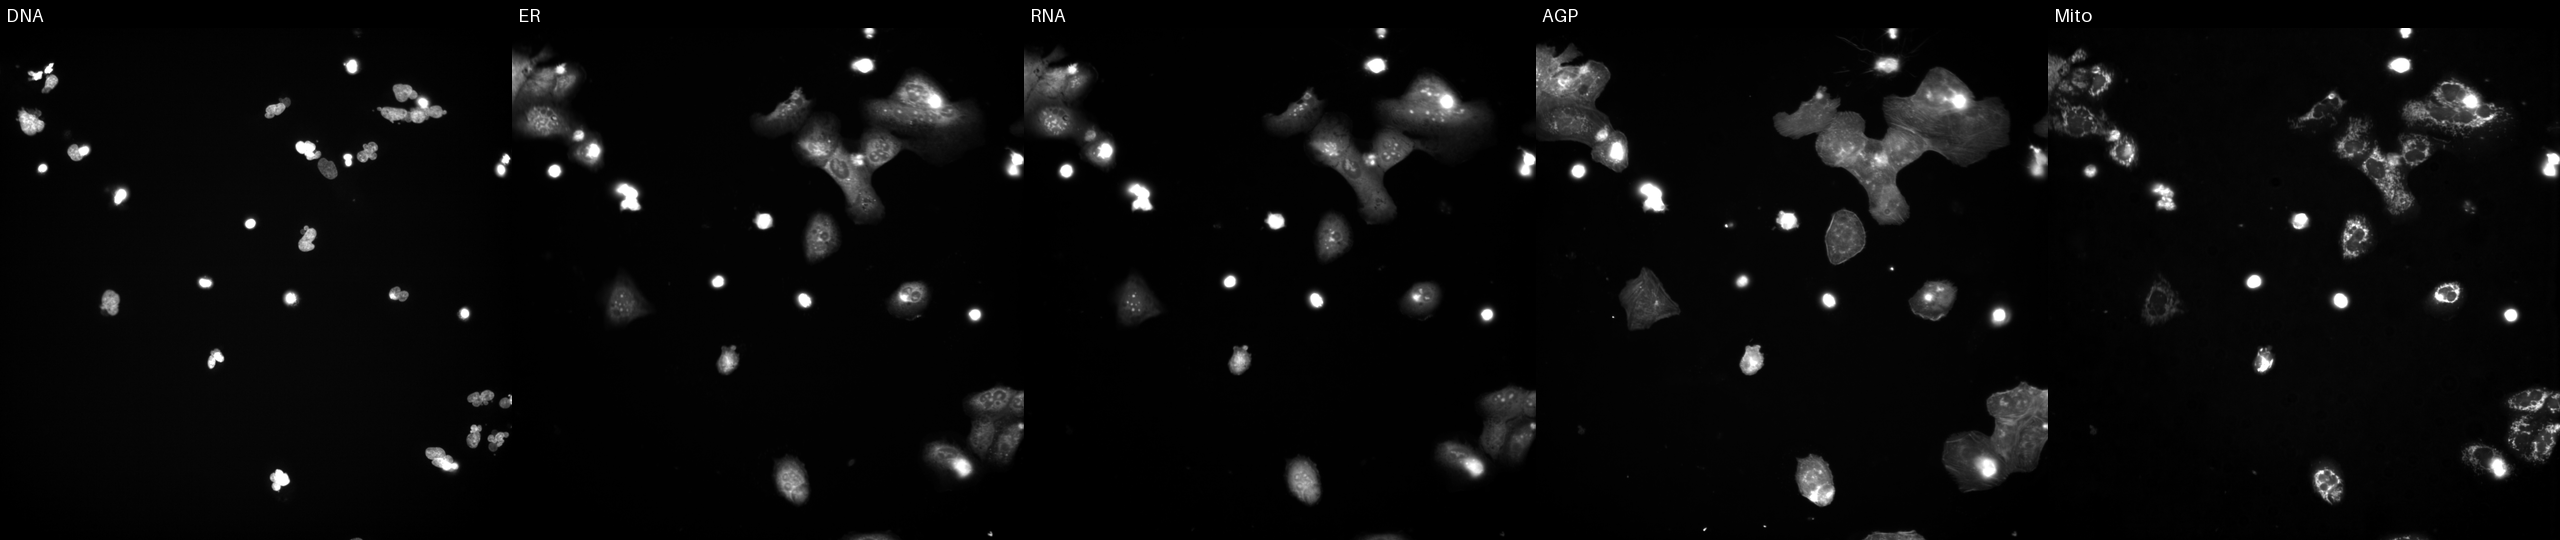
The five panels, left to right, show DNA, ER, RNA, AGP, and Mito. U2OS osteosarcoma cells exposed to a small-molecule compound (InChIKey JOLJIIDDOBNFHW-UHFFFAOYSA-N). Cell Painting assay, JUMP-CP dataset.